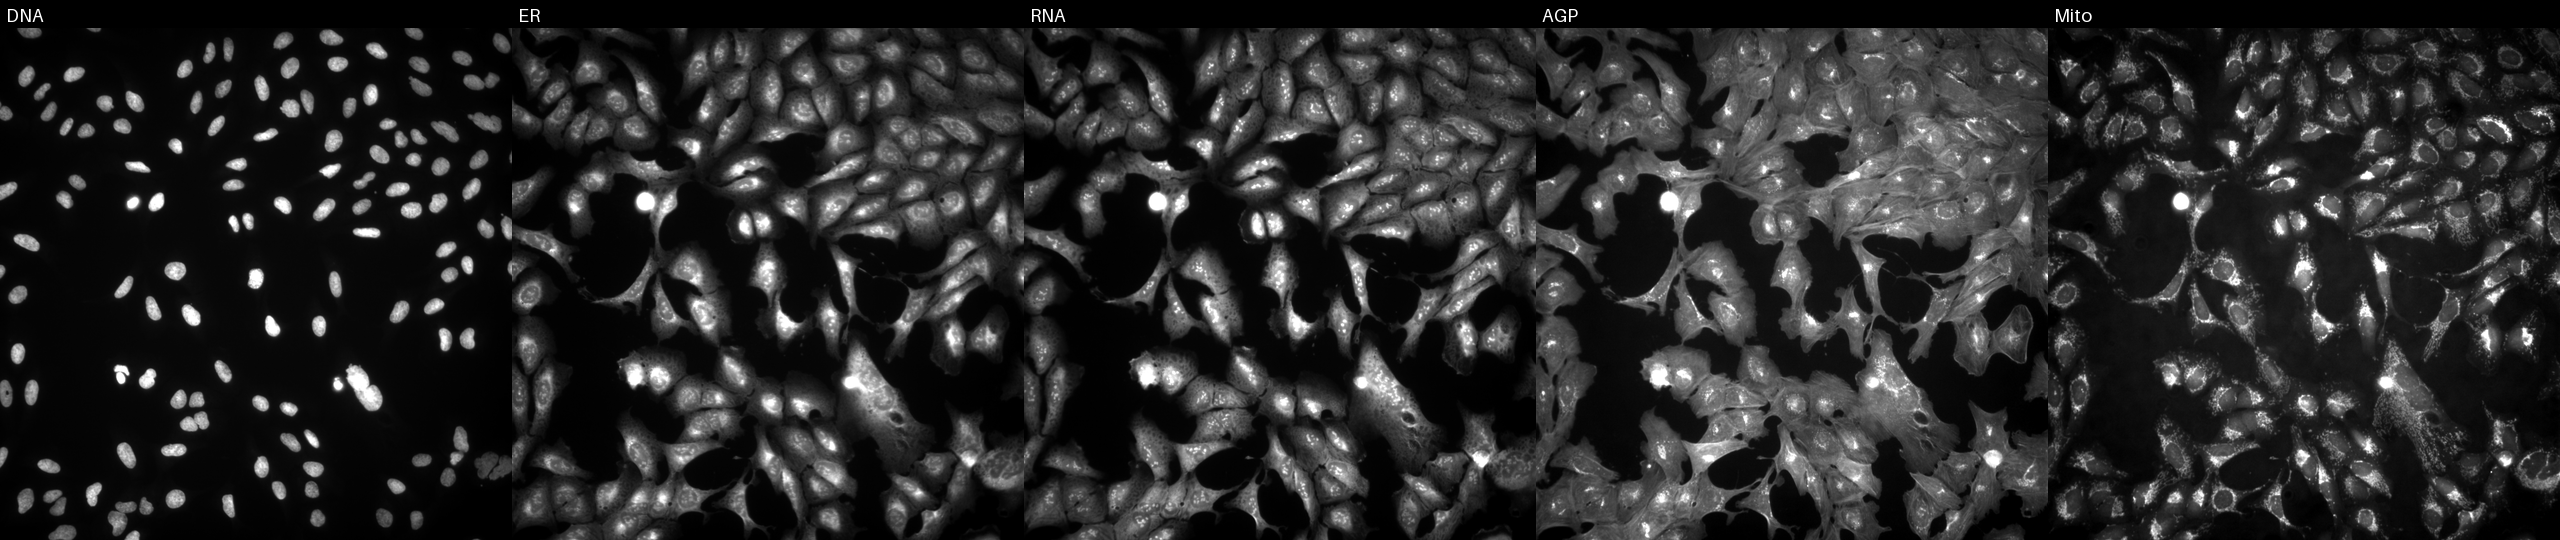
This image strip shows the five Cell Painting channels for a single field of U2OS cells with TLCD4 overexpressed (ORF). Panels show, left to right, DNA, ER, RNA, AGP, and Mito.